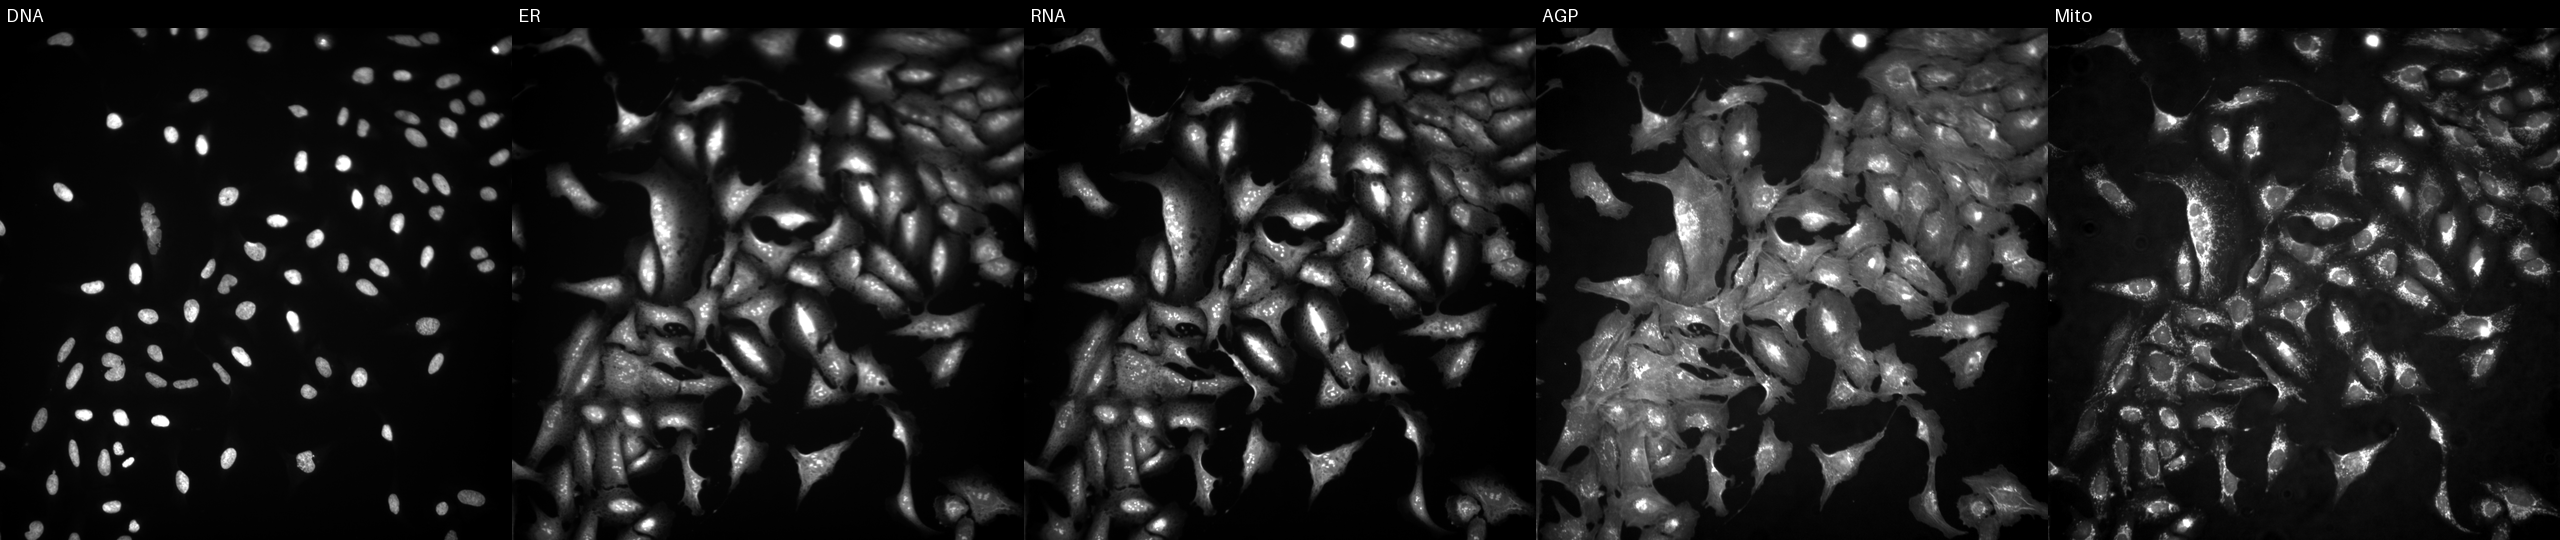
High-content fluorescence microscopy (Cell Painting). Cell line: U2OS. Perturbation: overexpressing HTATIP2 via ORF transduction (JUMP id JCP2022_907136). The five panels, left to right, show DNA, ER, RNA, AGP, and Mito.